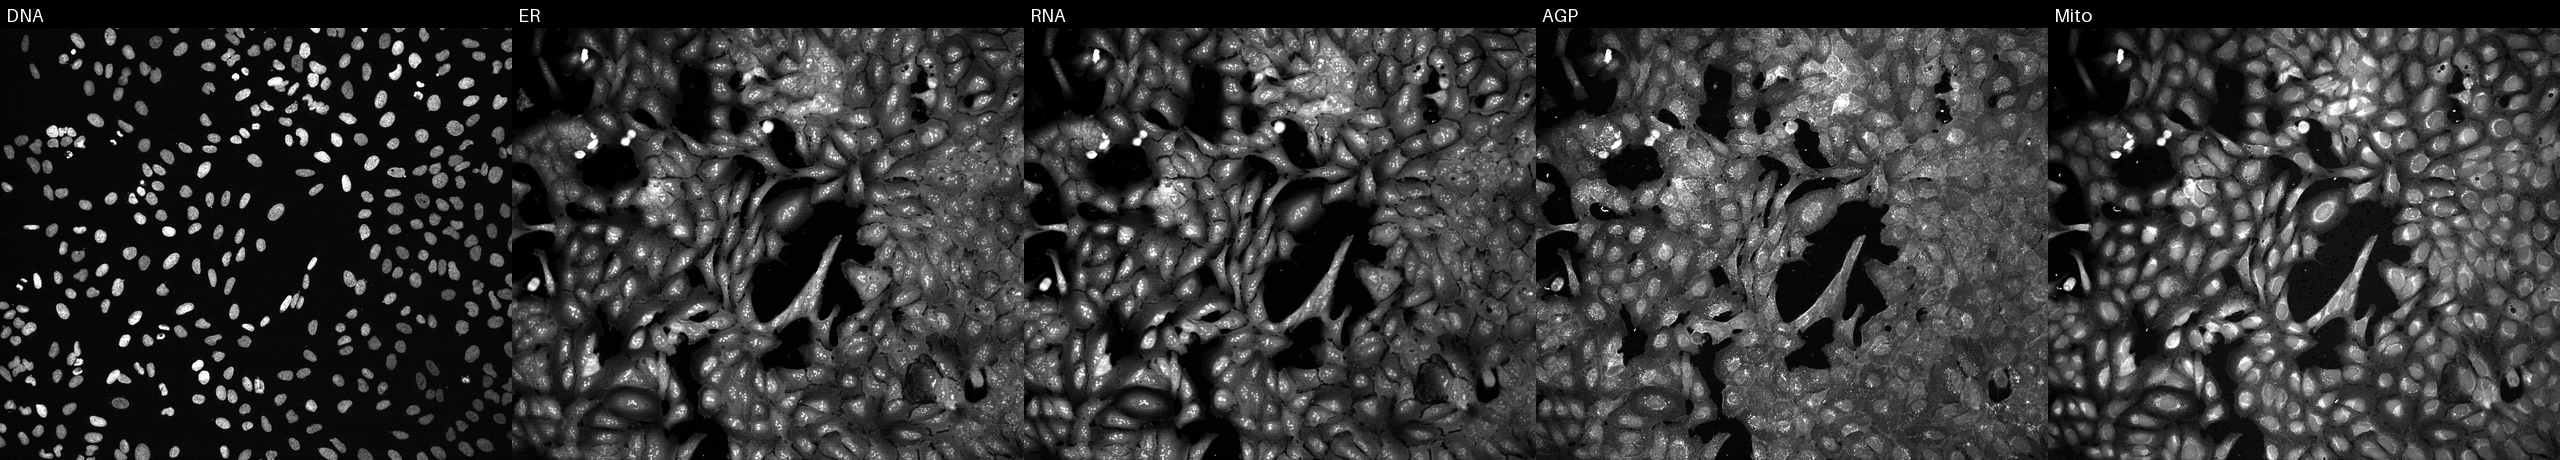
From left to right: DNA, ER, RNA, AGP, and Mito. U2OS osteosarcoma cells with DNASE1L3 knocked out by CRISPR. Cell Painting assay, JUMP-CP dataset.